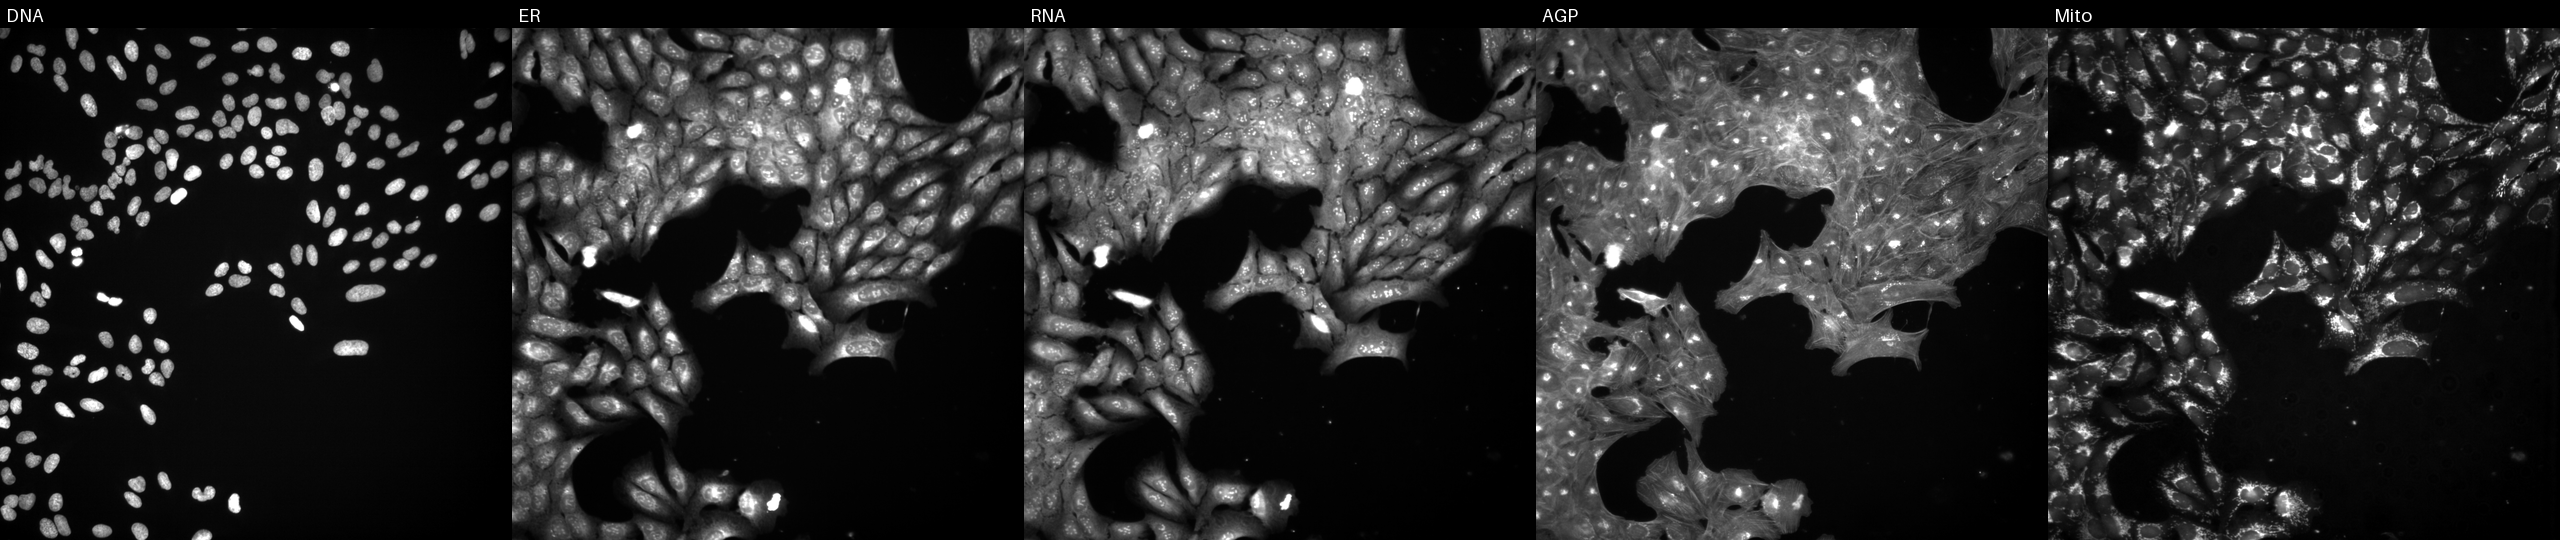
The five panels, left to right, show DNA, ER, RNA, AGP, and Mito. U2OS osteosarcoma cells treated with DMSO vehicle only (negative control). Cell Painting assay, JUMP-CP dataset.